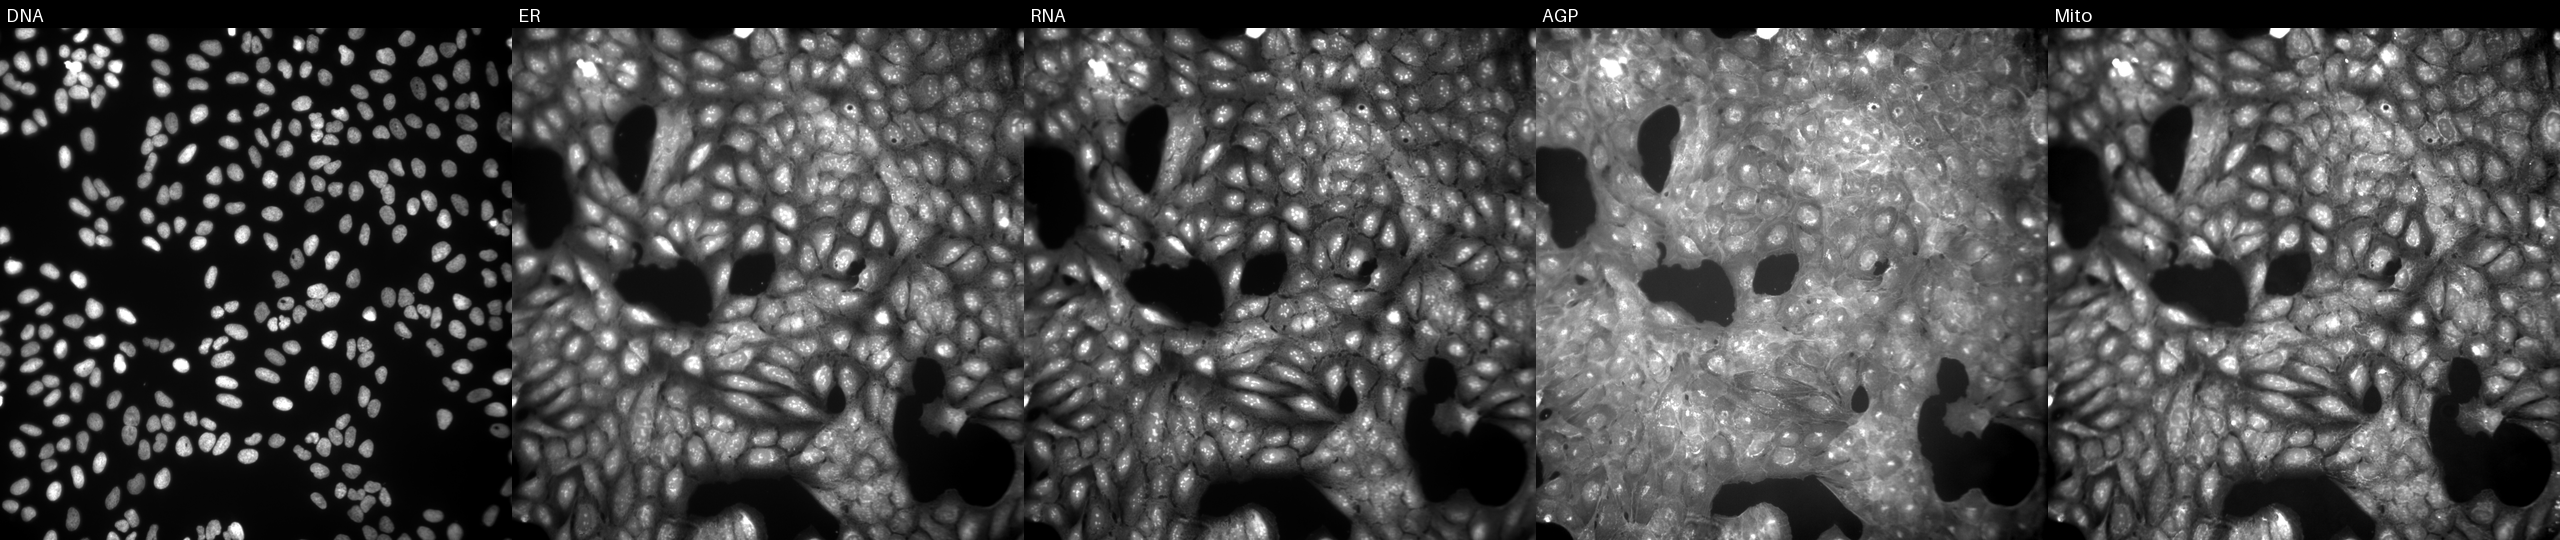
This image strip shows the five Cell Painting channels for a single field of U2OS cells perturbed with a small-molecule compound (InChIKey ULQZYDDZLCABPO-UHFFFAOYSA-N). From left to right: DNA, ER, RNA, AGP, and Mito.